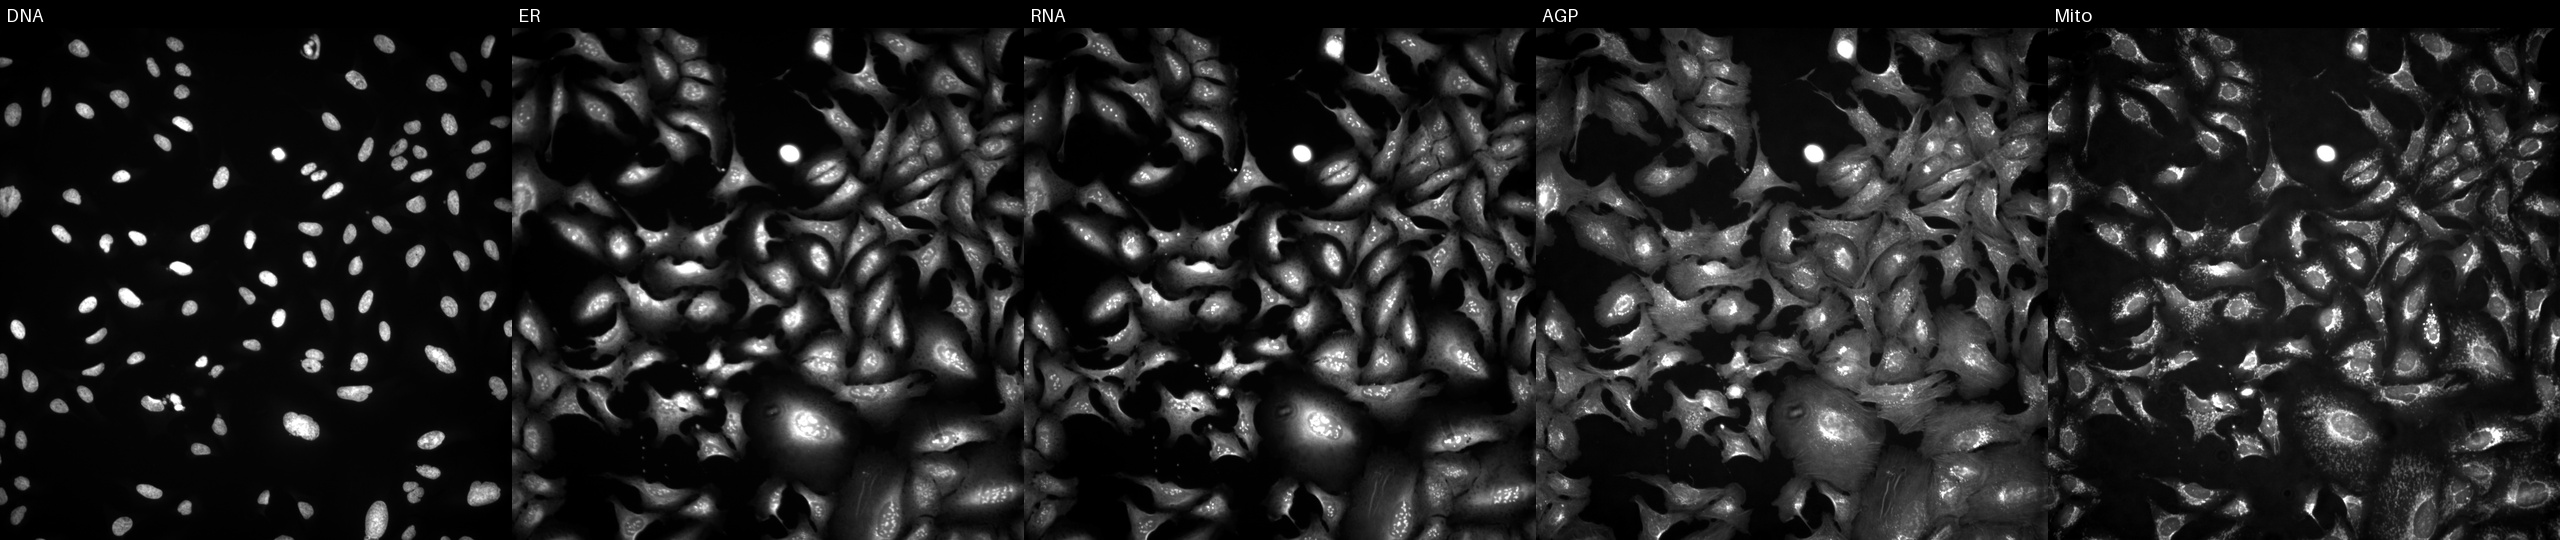
JUMP Cell Painting — ORF plate. U2OS cells overexpressing CORO1B via ORF transduction. Panels show, left to right, Hoechst 33342, concanavalin A, SYTO 14, phalloidin and WGA, MitoTracker. Source 4, plate BR00124787, well H06.